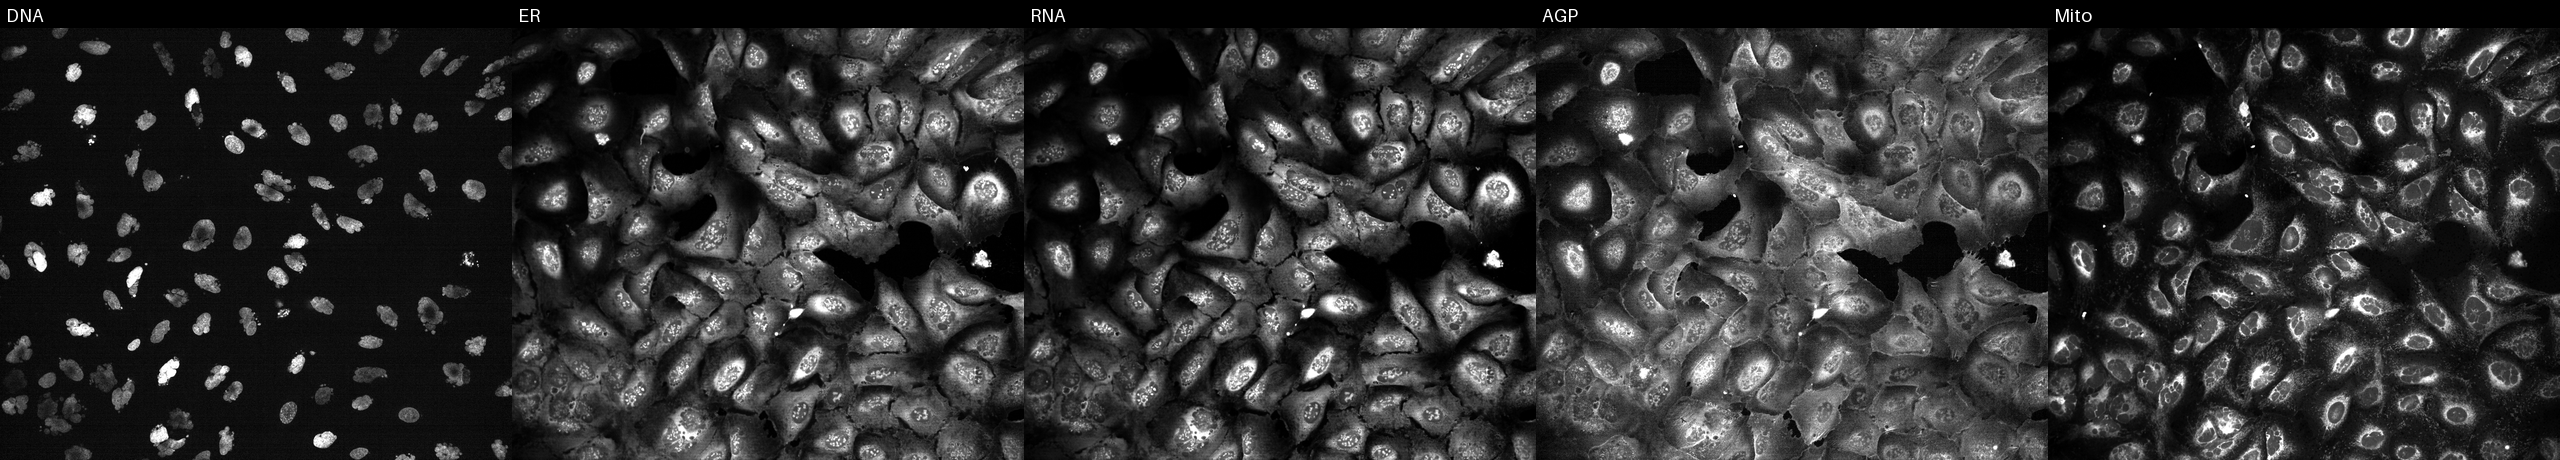
High-content fluorescence microscopy (Cell Painting). Cell line: U2OS. Perturbation: exposed to the positive-control compound AMG900 (JUMP id JCP2022_037716). From left to right: DNA, ER, RNA, AGP, and Mito.